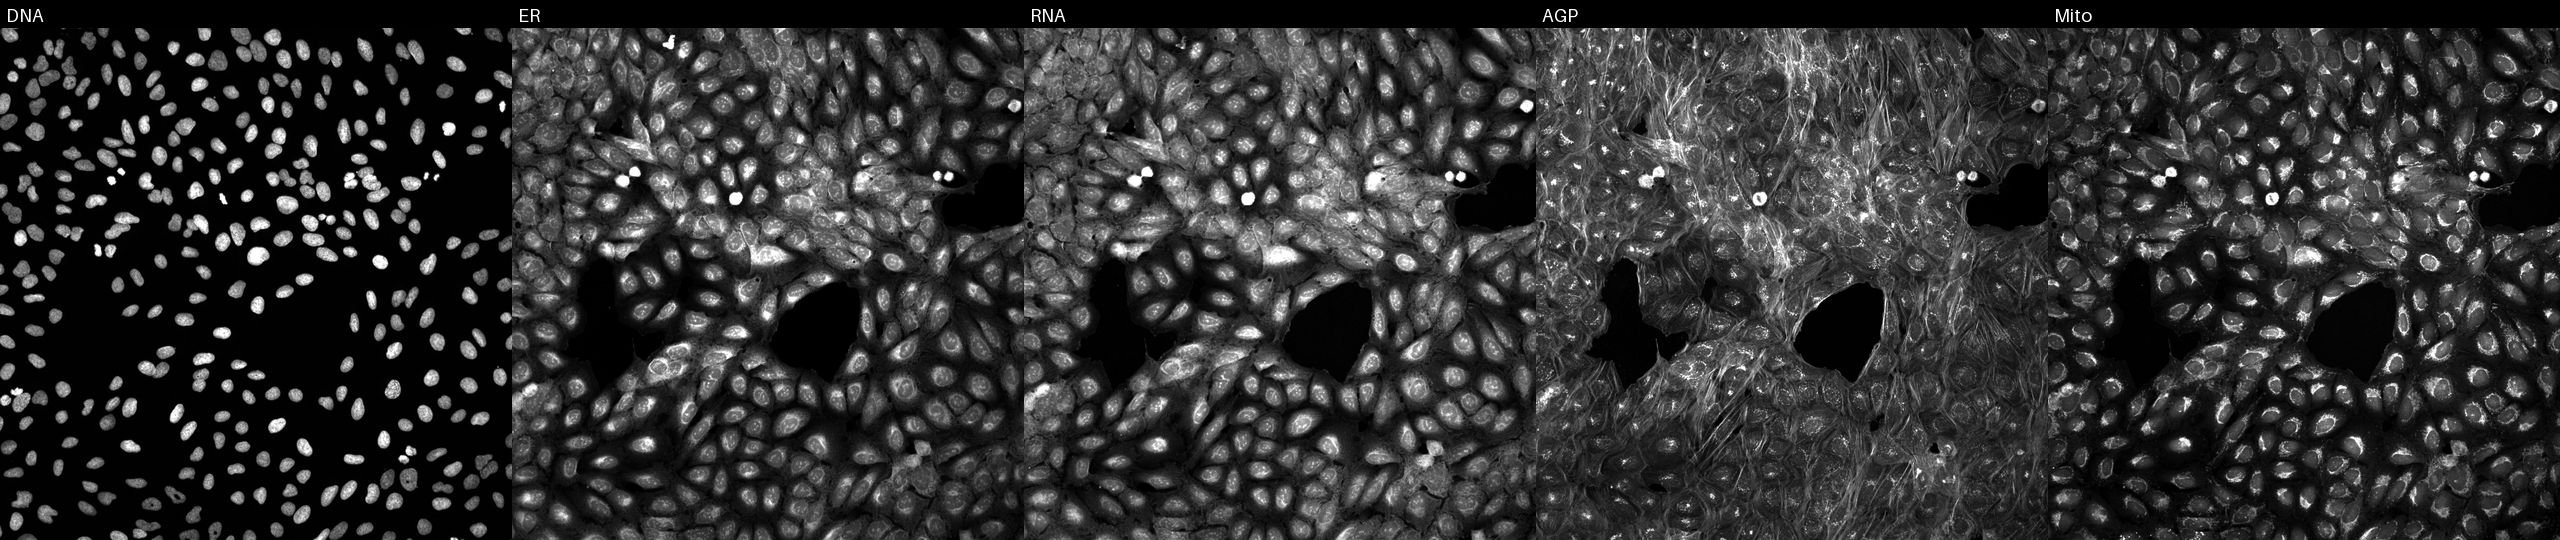
Five-channel Cell Painting image of U2OS cells treated with DMSO vehicle only (negative control). The five panels, left to right, show DNA, ER, RNA, AGP, and Mito. Source 5, plate ACPJUM012, well E22.